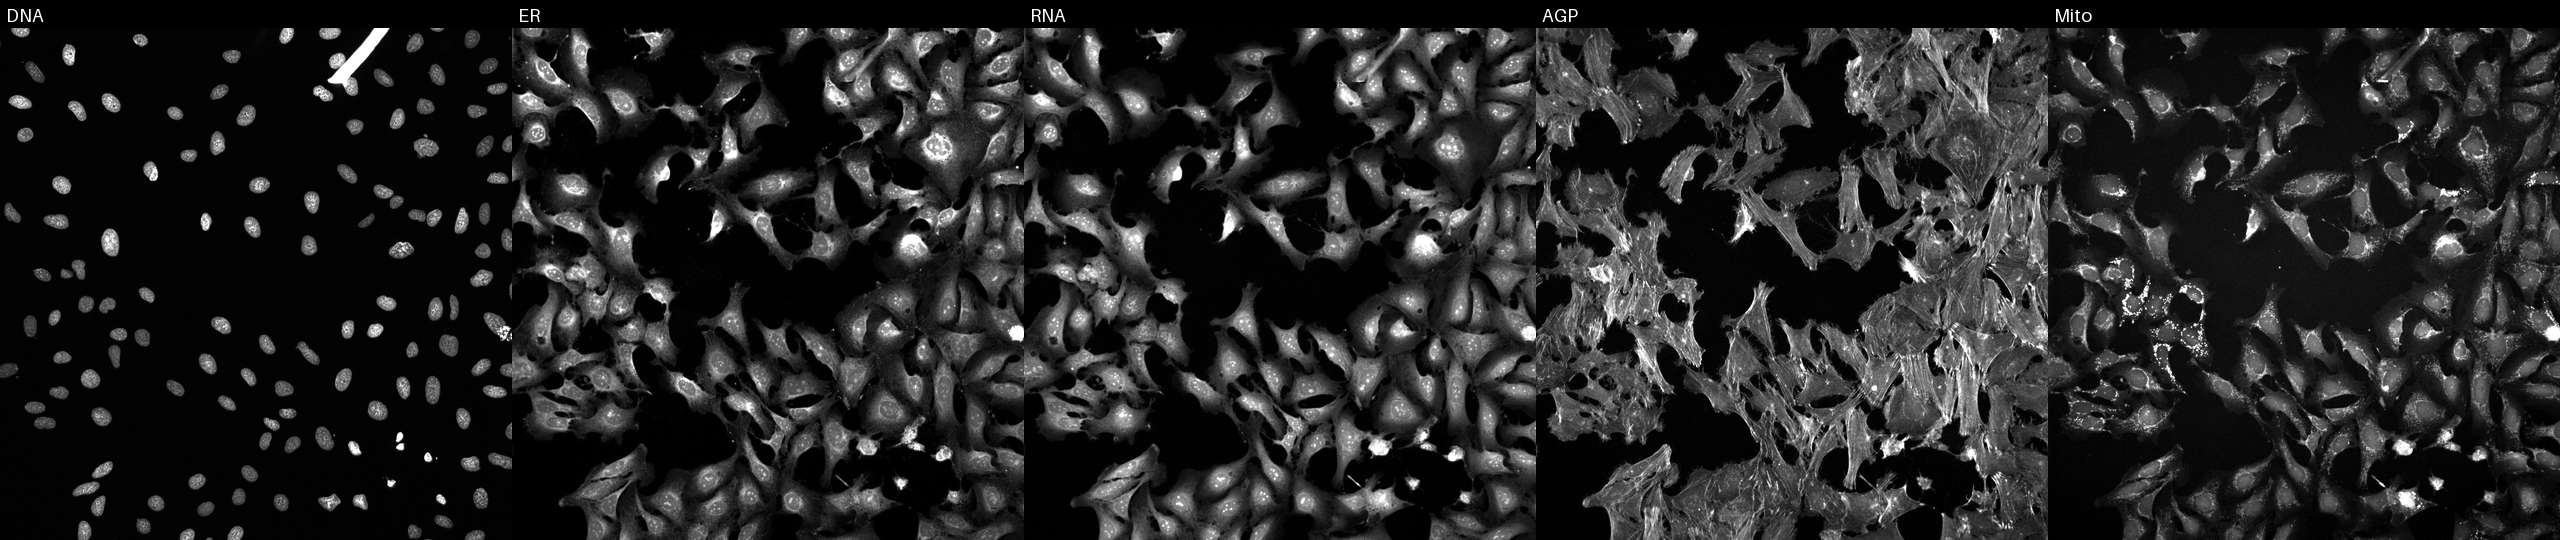
High-content fluorescence microscopy (Cell Painting). Cell line: U2OS. Perturbation: treated with FK-866 (positive-control compound). Panels show, left to right, DNA (nuclei); ER (endoplasmic reticulum); RNA (nucleoli and cytoplasmic RNA); AGP (actin cytoskeleton, Golgi, and plasma membrane); Mito (mitochondria).